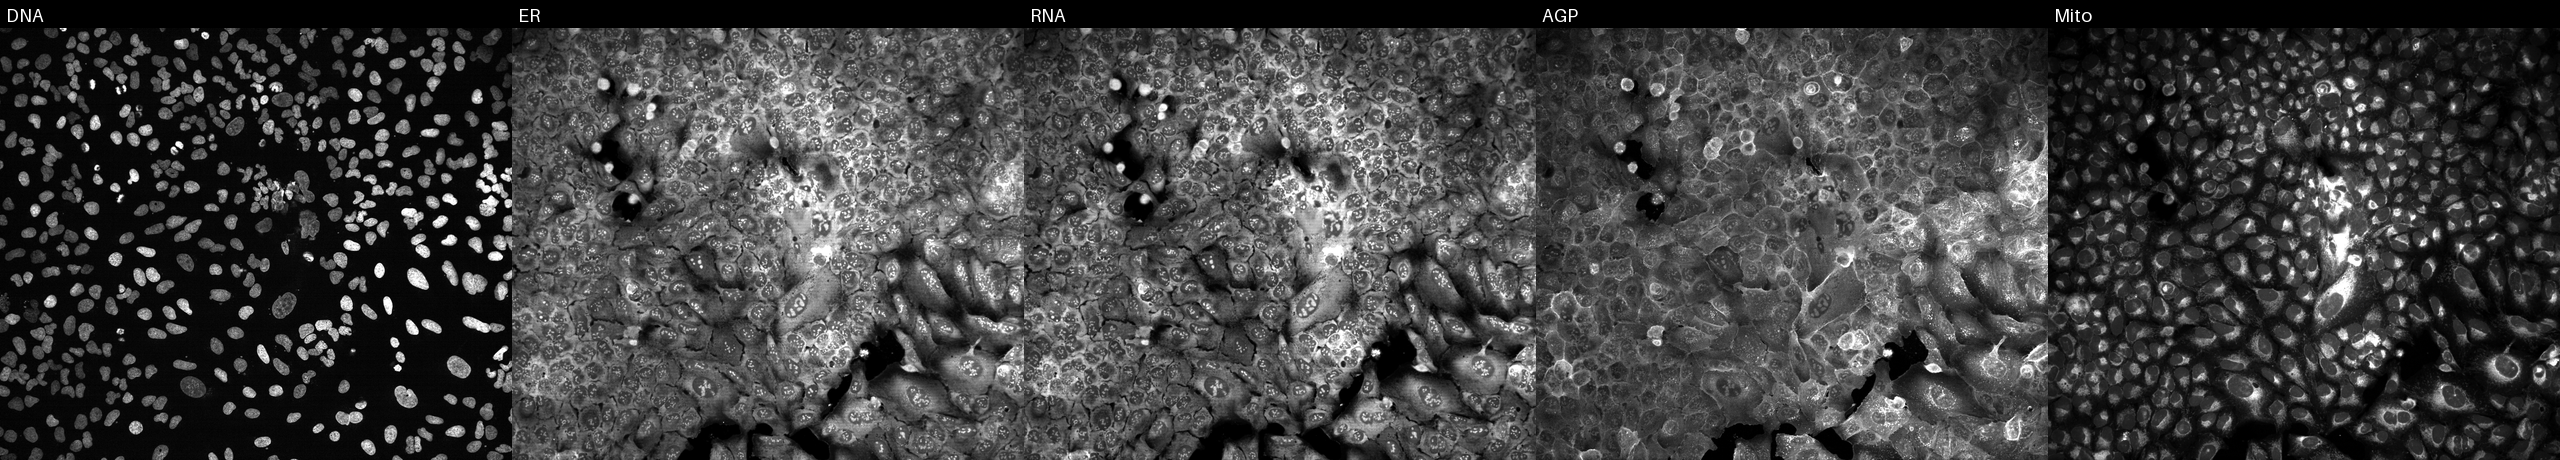
U2OS cells, Cell Painting assay, following CRISPR knockout of ZNF536 (JUMP id JCP2022_807918). Panels show, left to right, Hoechst 33342, concanavalin A, SYTO 14, phalloidin and WGA, MitoTracker. Each panel is percentile-stretched 16-bit fluorescence. Source 13, plate CP-CC9-R6-19, well L06.